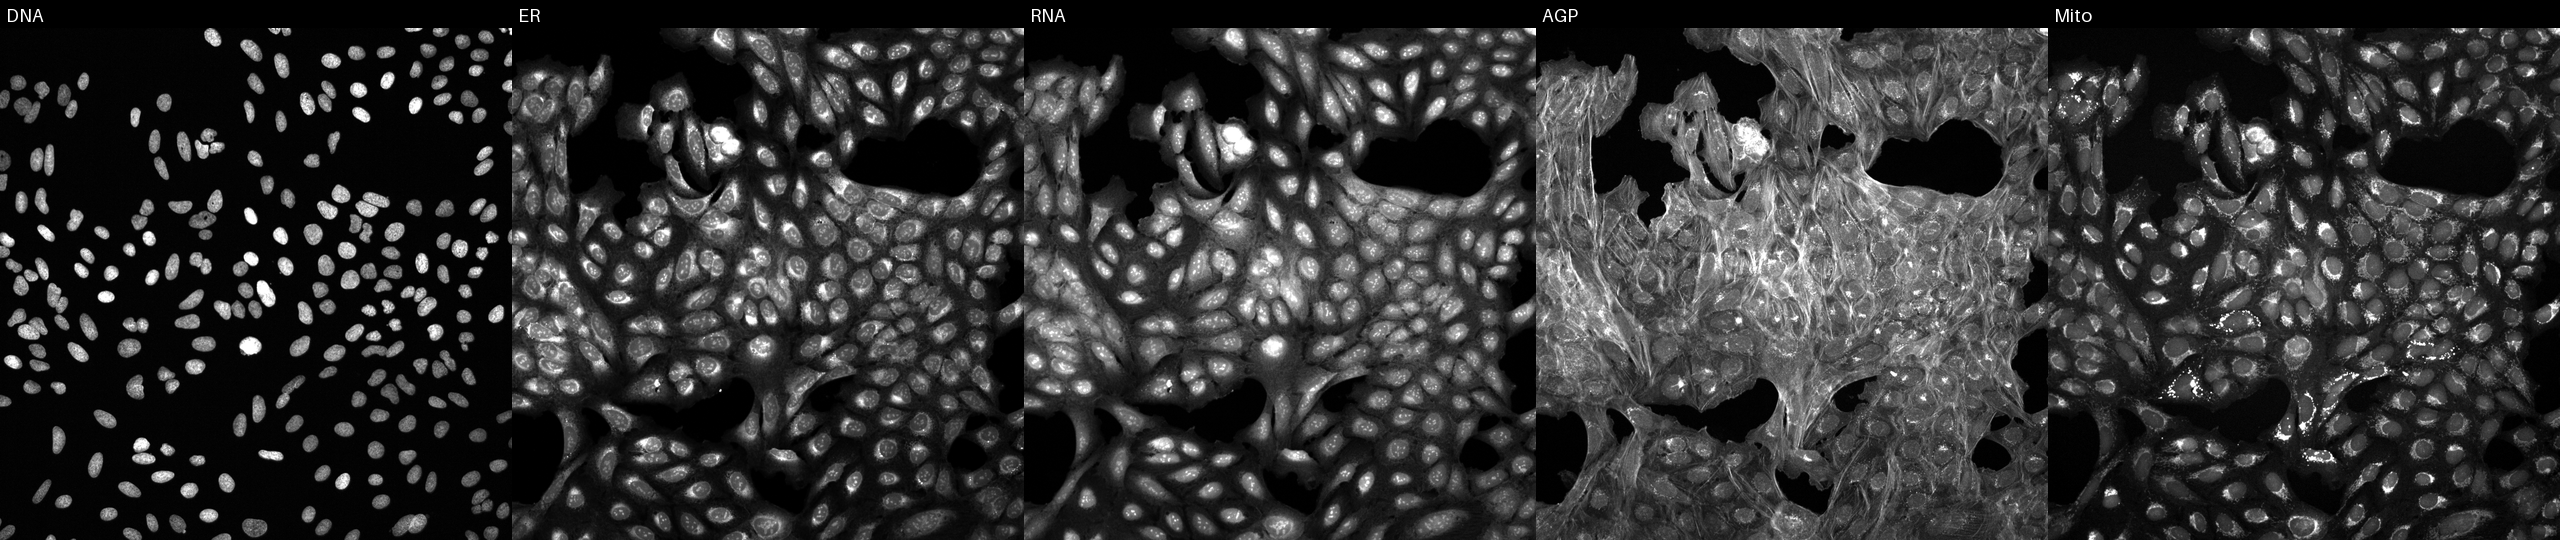
This image strip shows the five Cell Painting channels for a single field of U2OS cells exposed to the positive-control compound quinidine. The five panels, left to right, show DNA (nuclei); ER (endoplasmic reticulum); RNA (nucleoli and cytoplasmic RNA); AGP (actin cytoskeleton, Golgi, and plasma membrane); Mito (mitochondria). Source 6, plate 110000294901, well A02.